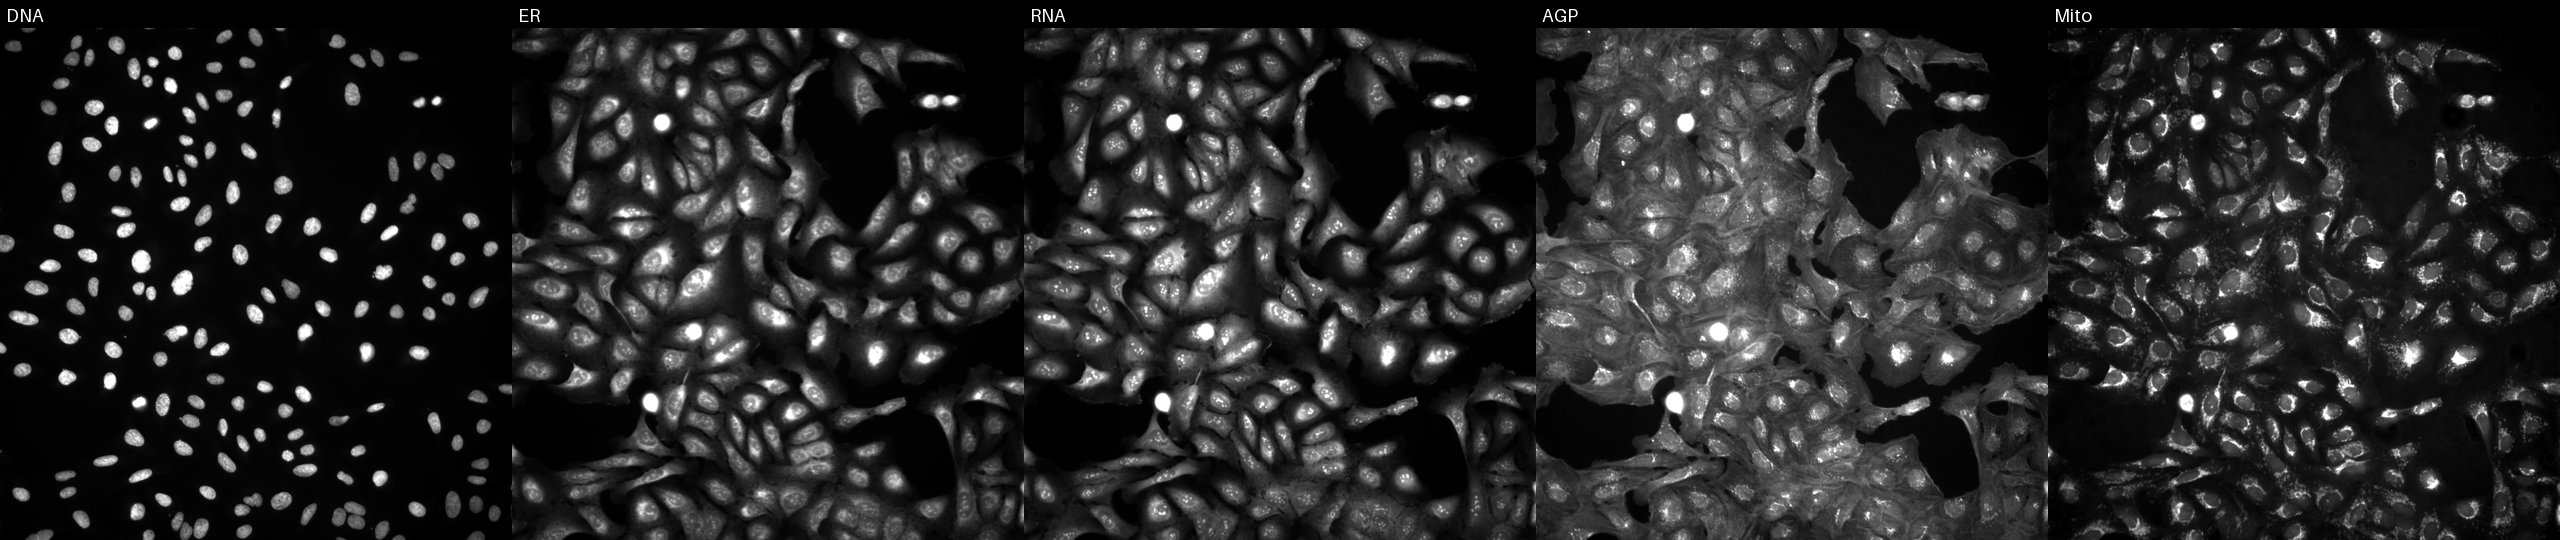
Five-channel Cell Painting image of U2OS cells in an empty control well (no perturbation) (JUMP id JCP2022_999999). Panels show, left to right, Hoechst 33342, concanavalin A, SYTO 14, phalloidin and WGA, MitoTracker. Source 4, plate BR00124793, well A14.